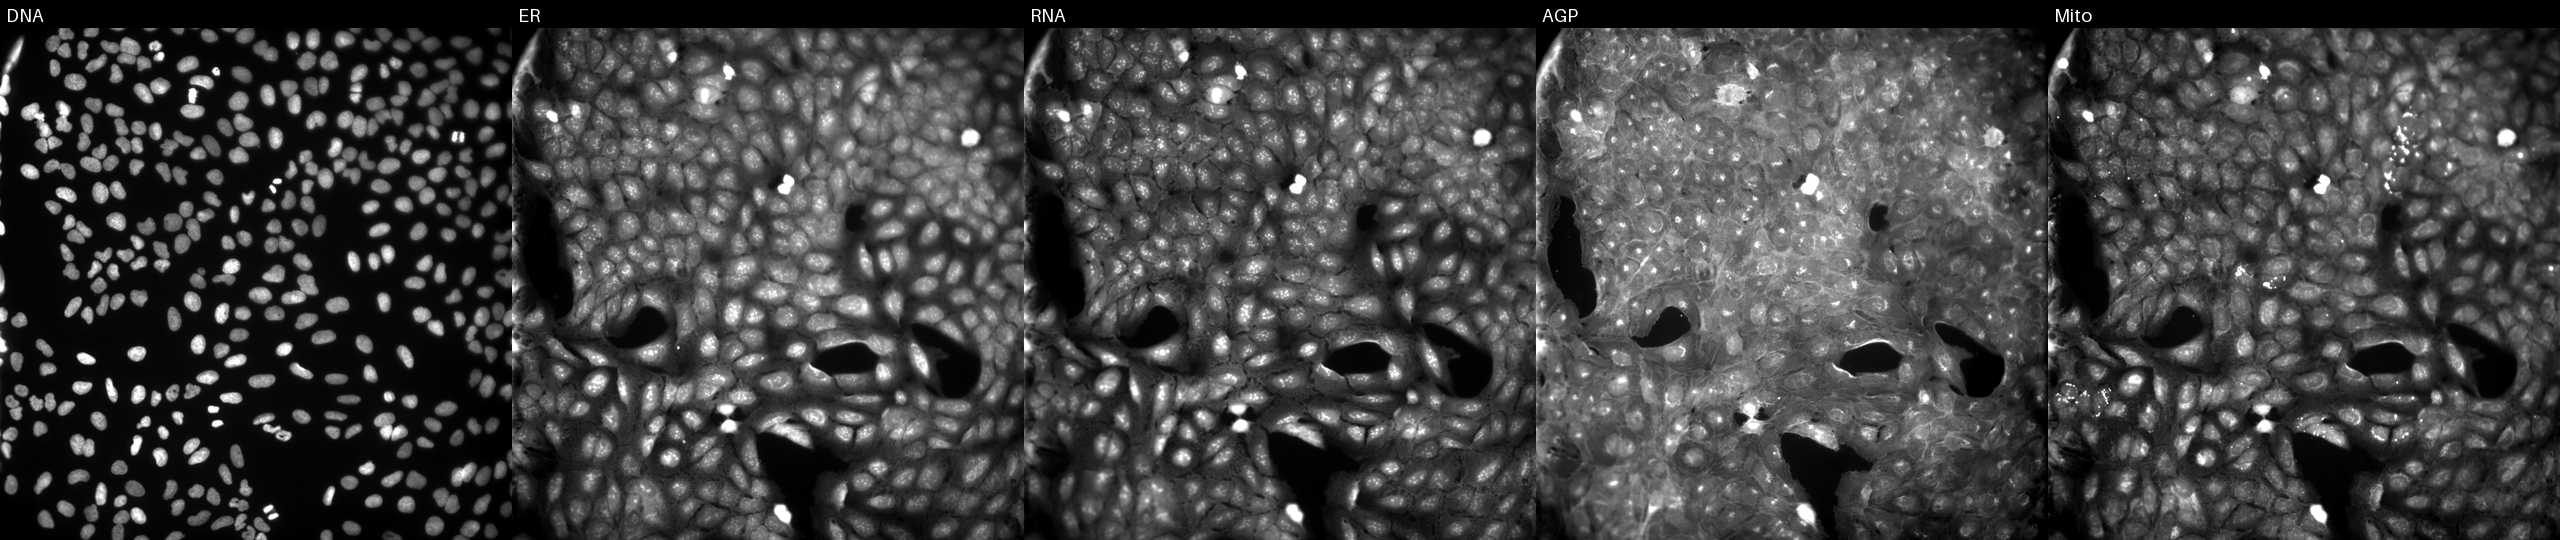
U2OS cells, Cell Painting assay, perturbed with a small-molecule compound (InChIKey FHXLTHHWLKREEX-UHFFFAOYSA-N). Channels (left→right): DNA, ER, RNA, AGP, and Mito. Each panel is percentile-stretched 16-bit fluorescence. Source 9, plate GR00003381, well X04.